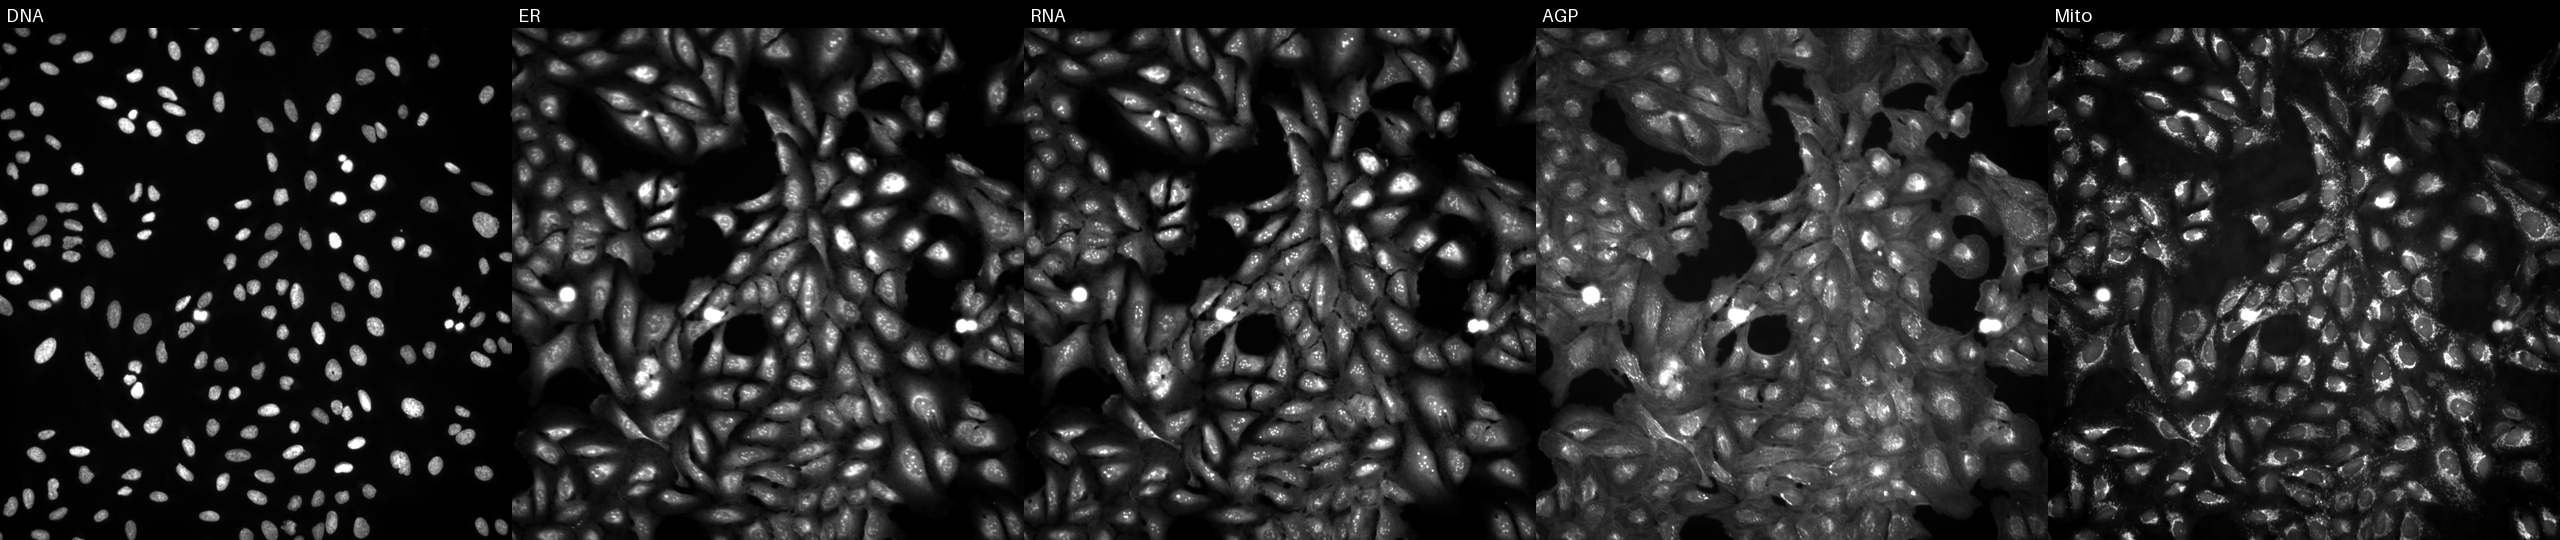
Panels show, left to right, Hoechst 33342, concanavalin A, SYTO 14, phalloidin and WGA, MitoTracker. U2OS osteosarcoma cells in an empty control well (no perturbation) (JUMP id JCP2022_999999). Cell Painting assay, JUMP-CP dataset.